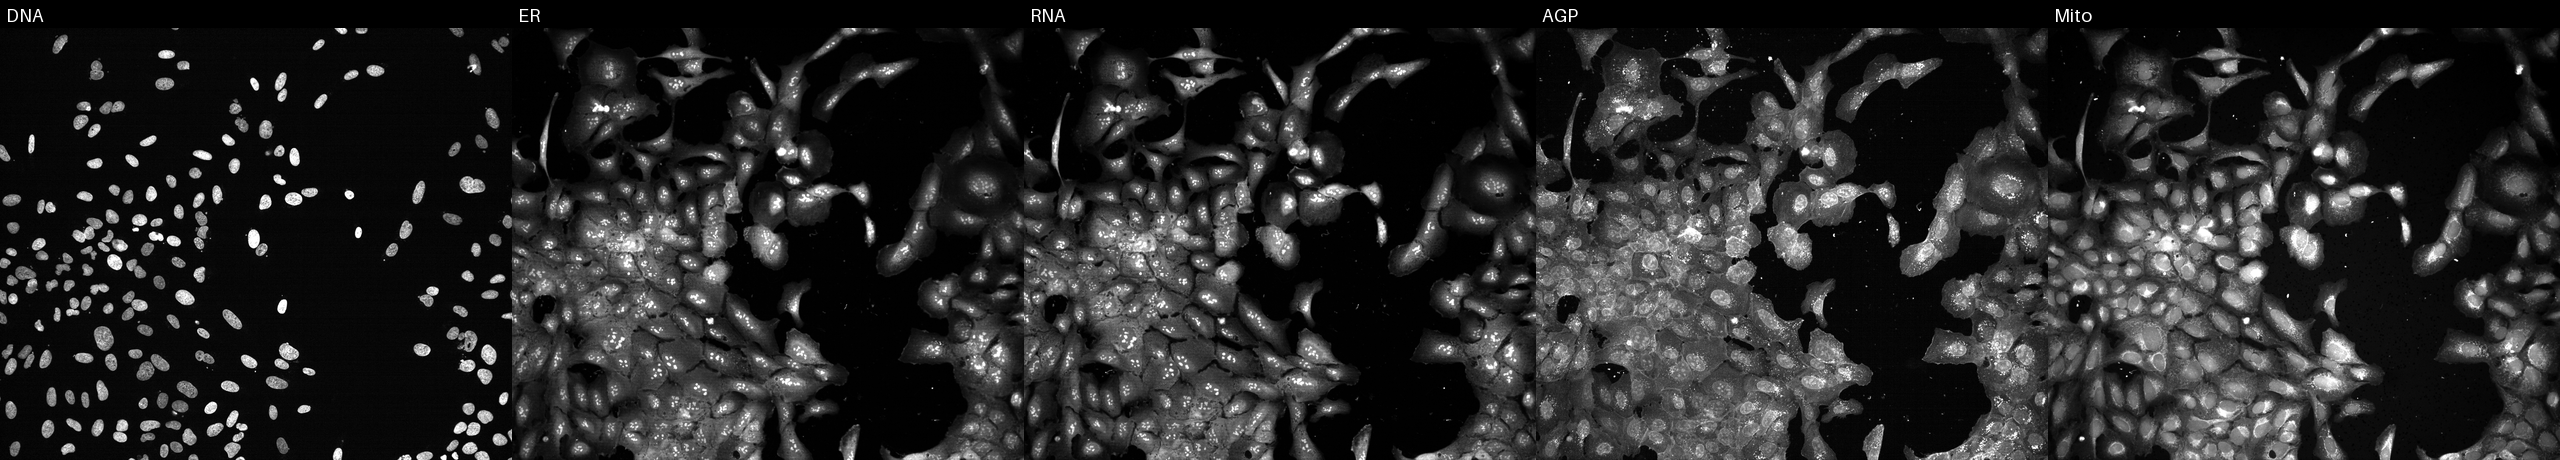
JUMP Cell Painting — CRISPR plate. U2OS cells CRISPR-edited to disrupt EIF3E (JUMP id JCP2022_802060). Panels show, left to right, DNA, ER, RNA, AGP, and Mito.